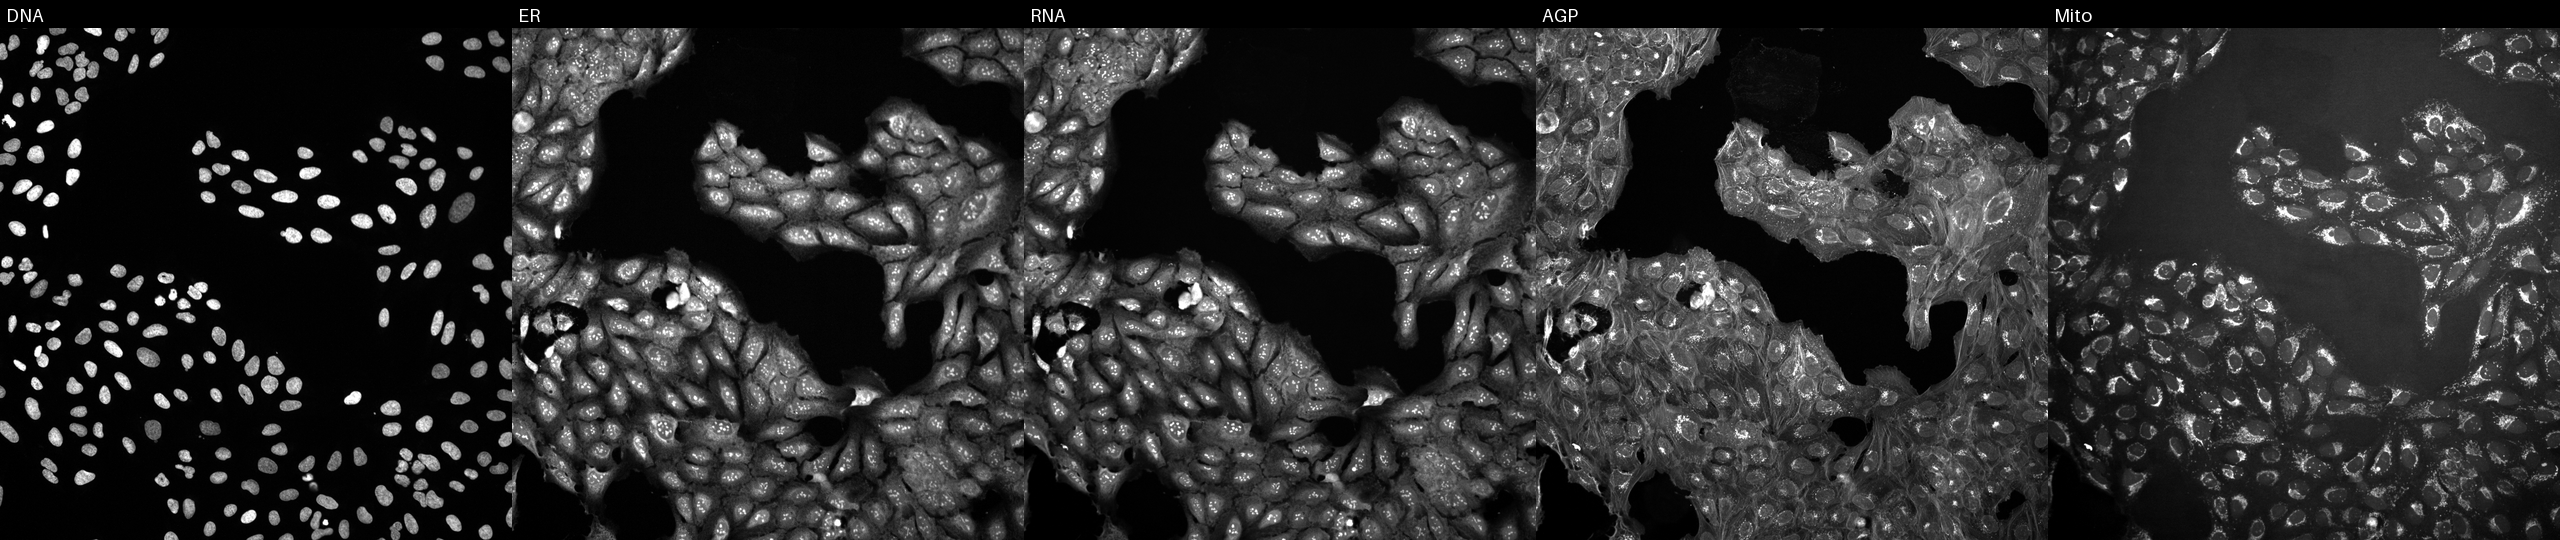
High-content fluorescence microscopy (Cell Painting). Cell line: U2OS. Perturbation: untreated (empty-well control). The five panels, left to right, show DNA (nuclei); ER (endoplasmic reticulum); RNA (nucleoli and cytoplasmic RNA); AGP (actin cytoskeleton, Golgi, and plasma membrane); Mito (mitochondria).